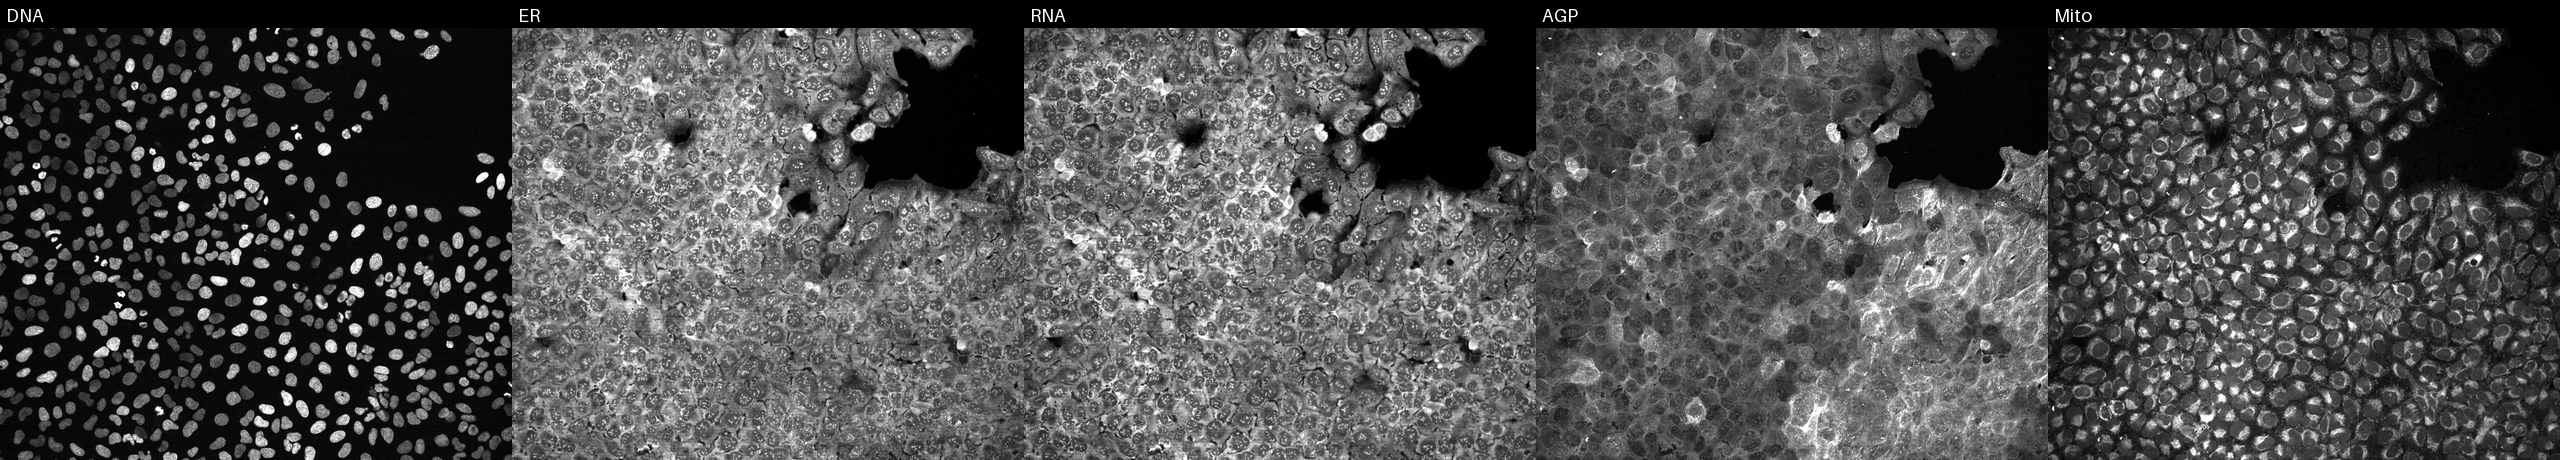
U2OS cells, Cell Painting assay, exposed to the positive-control compound aloxistatin (JUMP id JCP2022_085227). Panels show, left to right, DNA, ER, RNA, AGP, and Mito. Each panel is percentile-stretched 16-bit fluorescence.